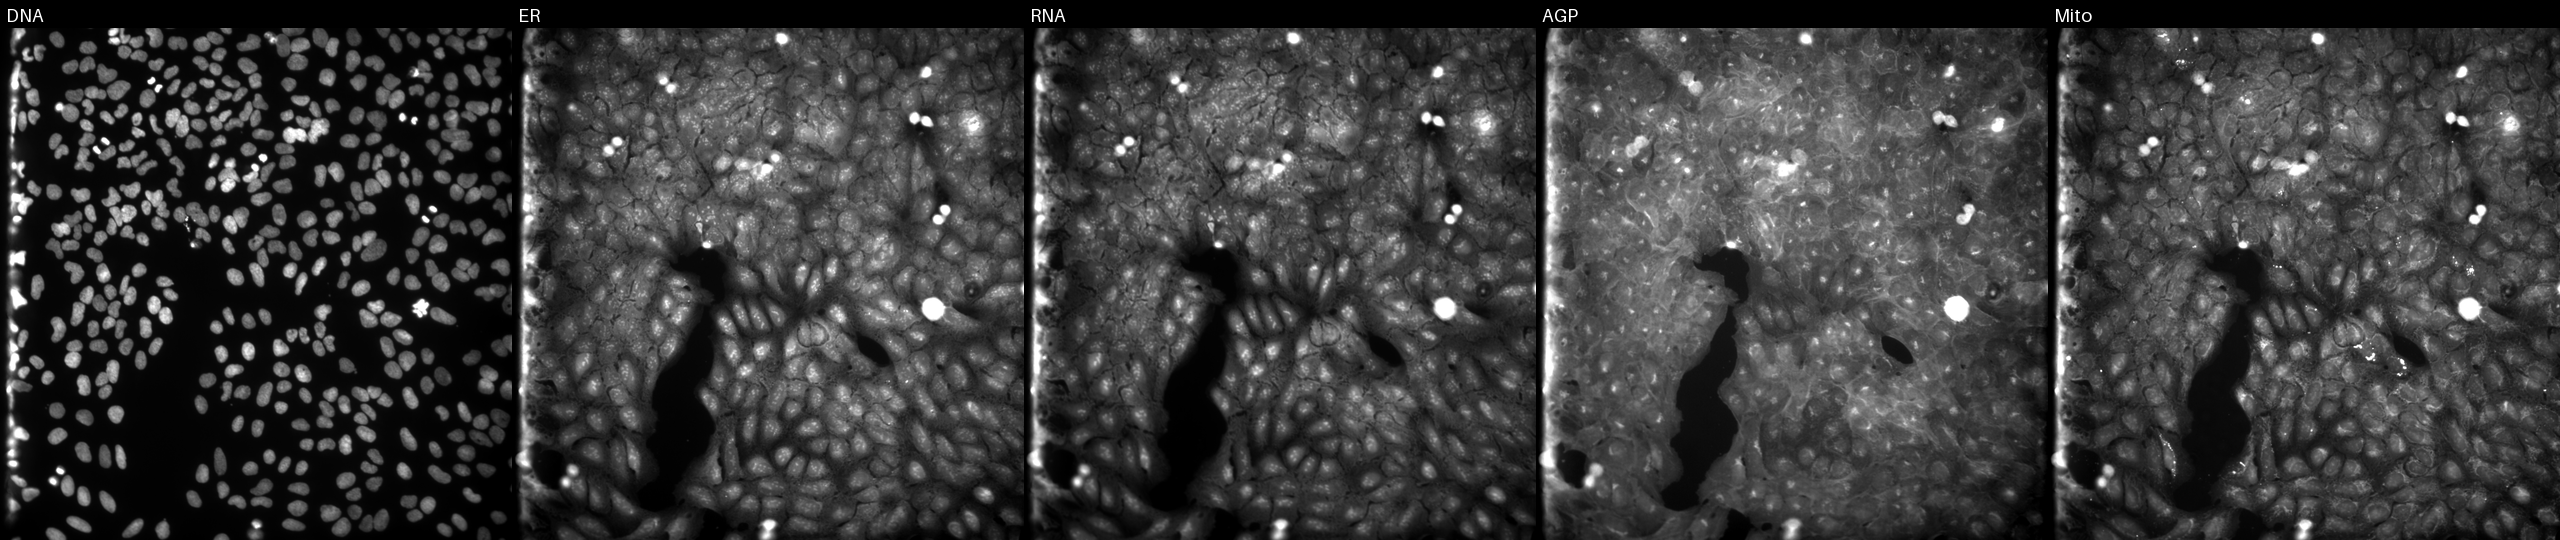
This image strip shows the five Cell Painting channels for a single field of U2OS cells exposed to a small-molecule compound (InChIKey FSTWYAXJPYDRBV-UHFFFAOYSA-N) [SMILES: Cc1ccc2c(=O)c(CN3CCCCCC3)c(C)[nH]c2c1C] (JUMP id JCP2022_022713). From left to right: DNA (nuclei); ER (endoplasmic reticulum); RNA (nucleoli and cytoplasmic RNA); AGP (actin cytoskeleton, Golgi, and plasma membrane); Mito (mitochondria). Source 9, plate GR00003382, well O10.